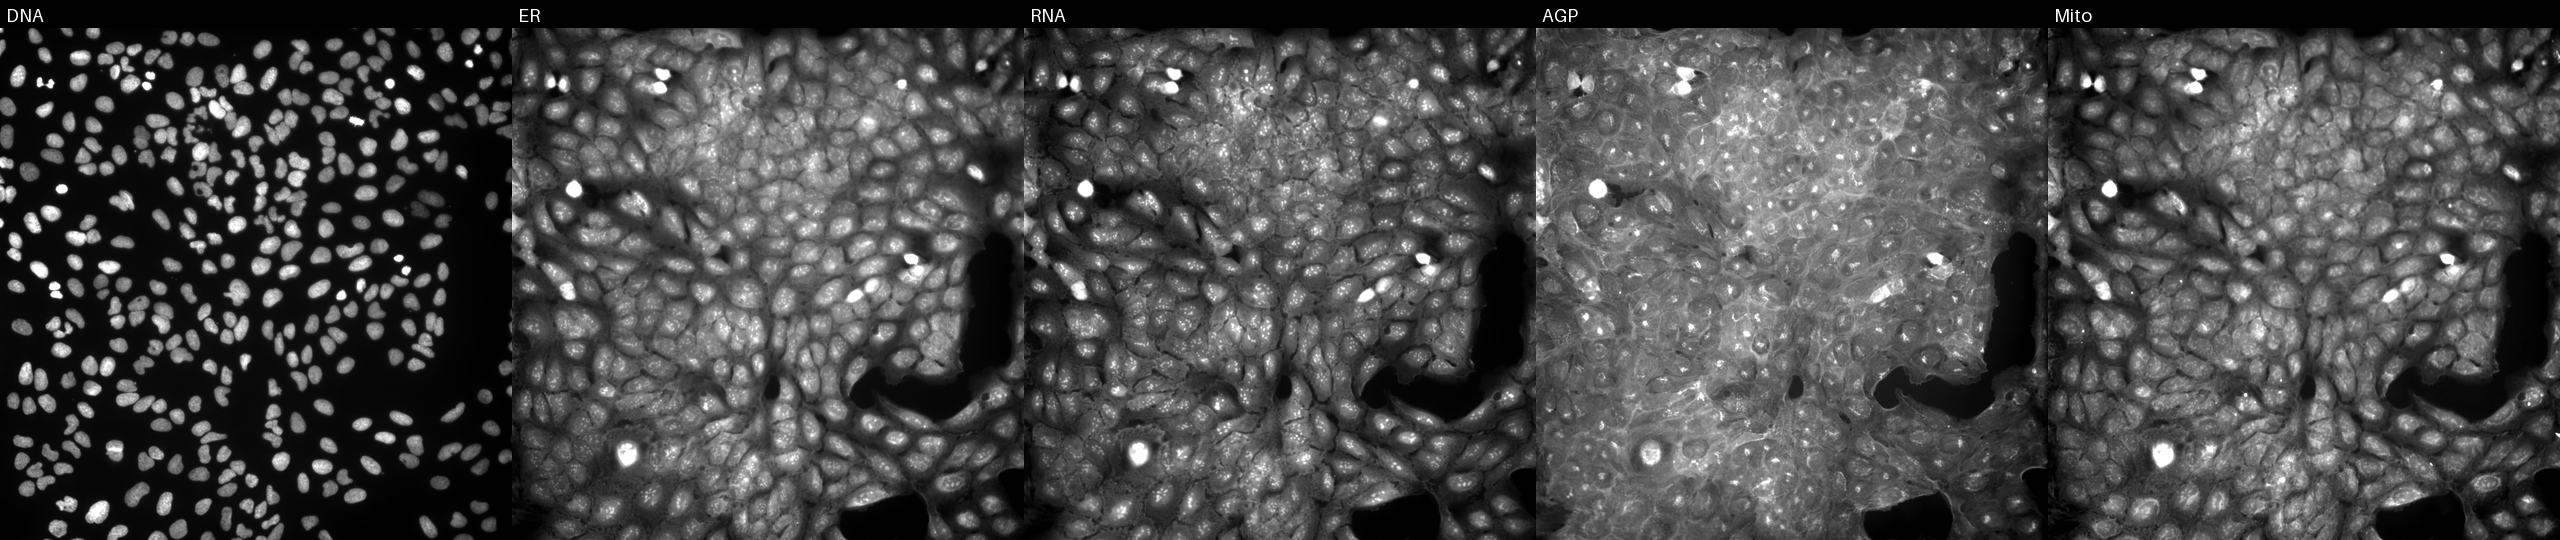
U2OS cells, Cell Painting assay, treated with a small-molecule compound (InChIKey DBNCSRBXVCNXEM-UHFFFAOYSA-N) [SMILES: COC(=O)c1ccc(C(=O)OC)c(NC(=O)c2c(-c3ccccc3)noc2C)c1]. Panels show, left to right, Hoechst 33342, concanavalin A, SYTO 14, phalloidin and WGA, MitoTracker. Each panel is percentile-stretched 16-bit fluorescence. Source 9, plate GR00003381, well U21.